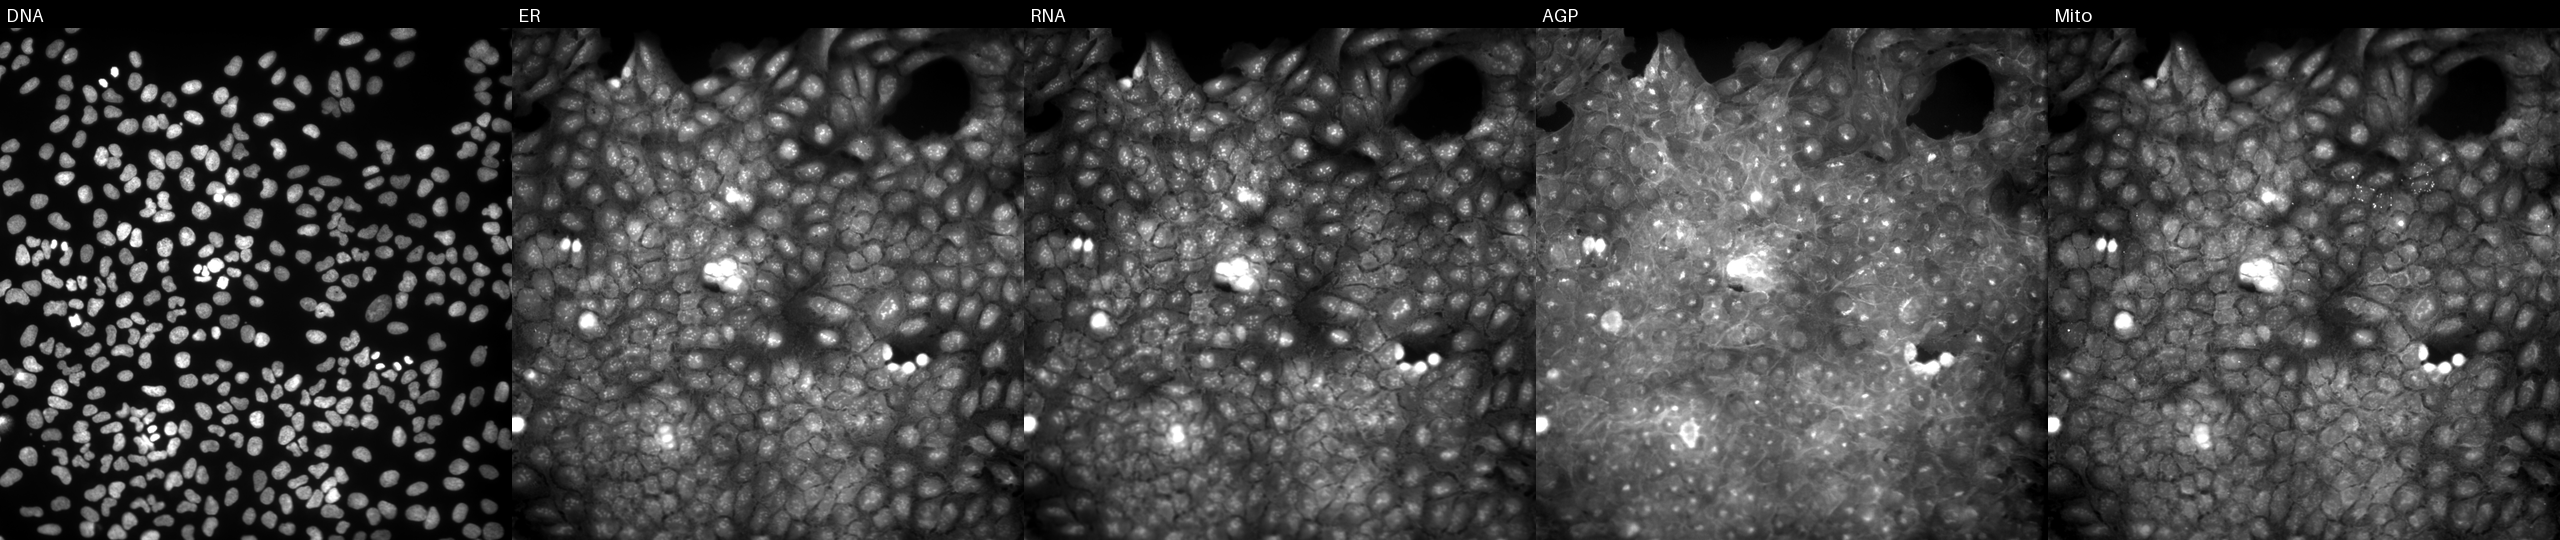
JUMP Cell Painting — COMPOUND plate. U2OS cells perturbed with a small-molecule compound (InChIKey XMDUWIYGGLYSPZ-UHFFFAOYSA-N) (JUMP id JCP2022_104514). Channels (left→right): DNA, ER, RNA, AGP, and Mito. Source 9, plate GR00003382, well AD17.